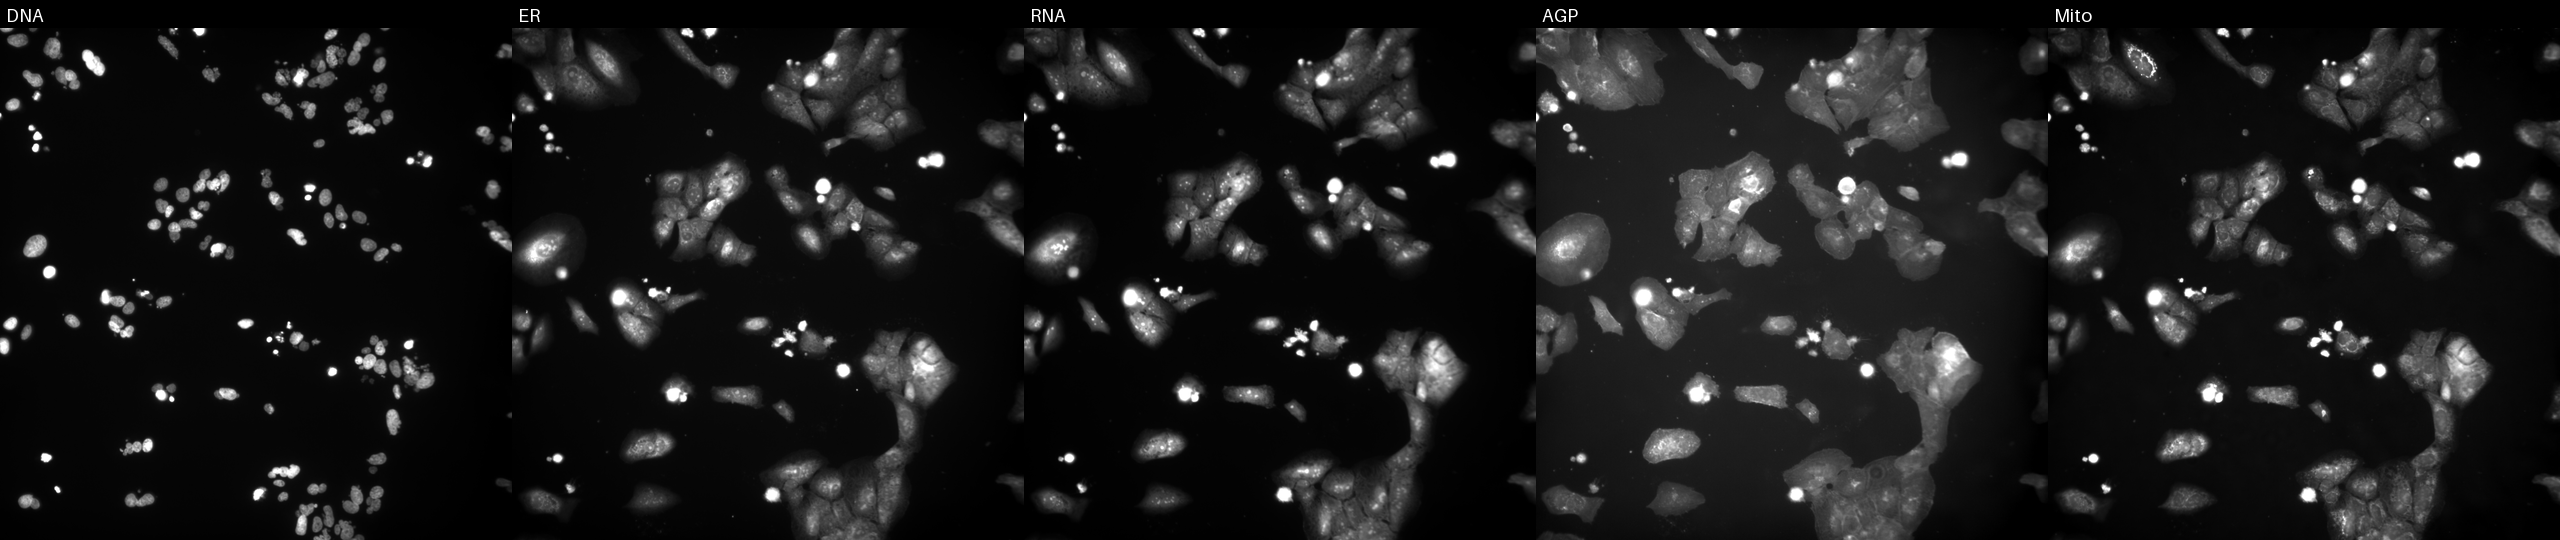
U2OS cells, Cell Painting assay, treated with a small-molecule compound [SMILES: CCOC(=O)c1ccc(N=c2cc(C)[nH]c(-c3ccccc3)n2)cc1] (JUMP id JCP2022_054221). Channels (left→right): Hoechst 33342, concanavalin A, SYTO 14, phalloidin and WGA, MitoTracker. Each panel is percentile-stretched 16-bit fluorescence. Source 9, plate GR00003381, well F44.